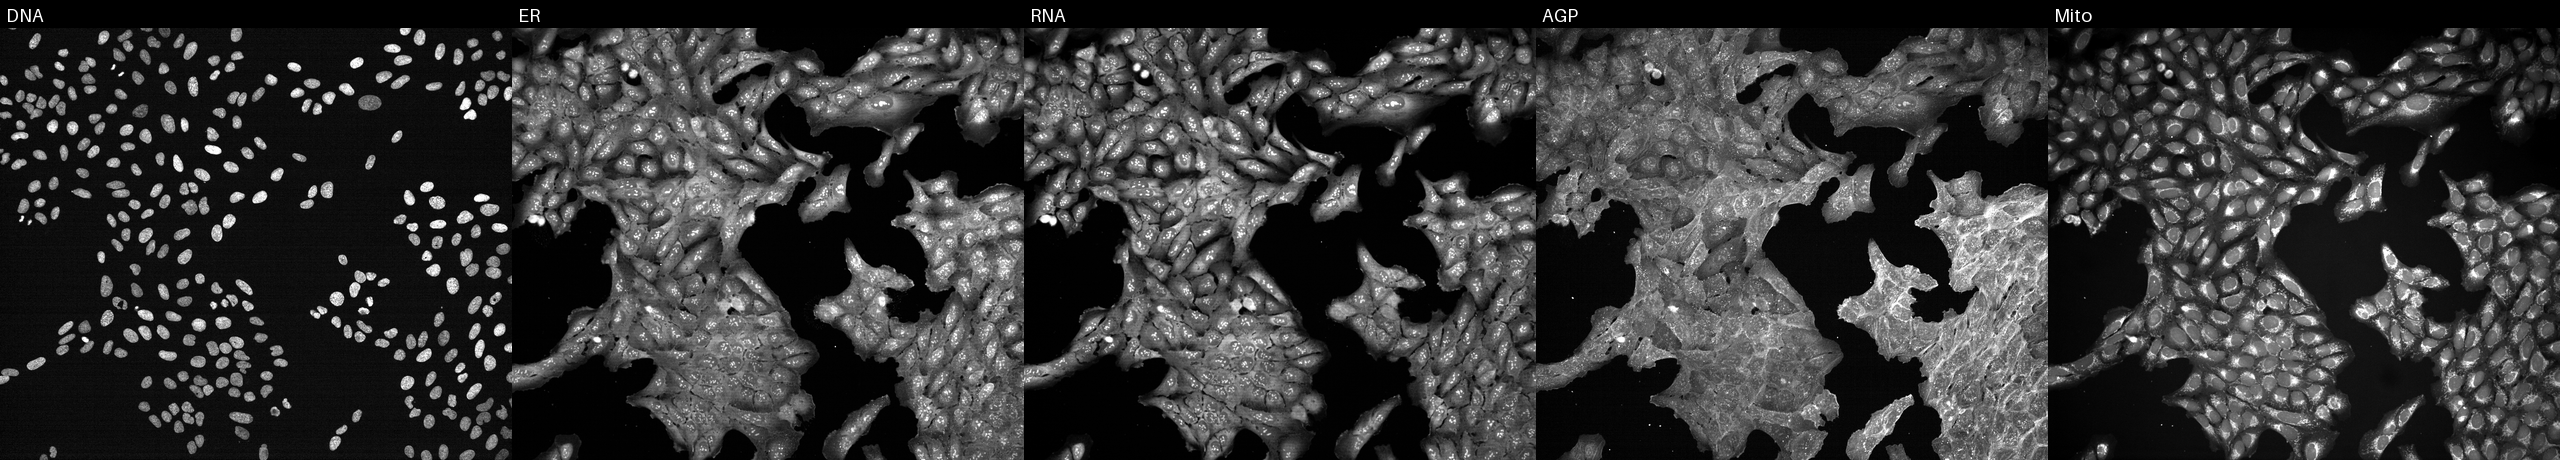
High-content fluorescence microscopy (Cell Painting). Cell line: U2OS. Perturbation: treated with DMSO vehicle only (negative control). Panels show, left to right, Hoechst 33342, concanavalin A, SYTO 14, phalloidin and WGA, MitoTracker. Source 7, plate CP3-SC1-25, well K06.